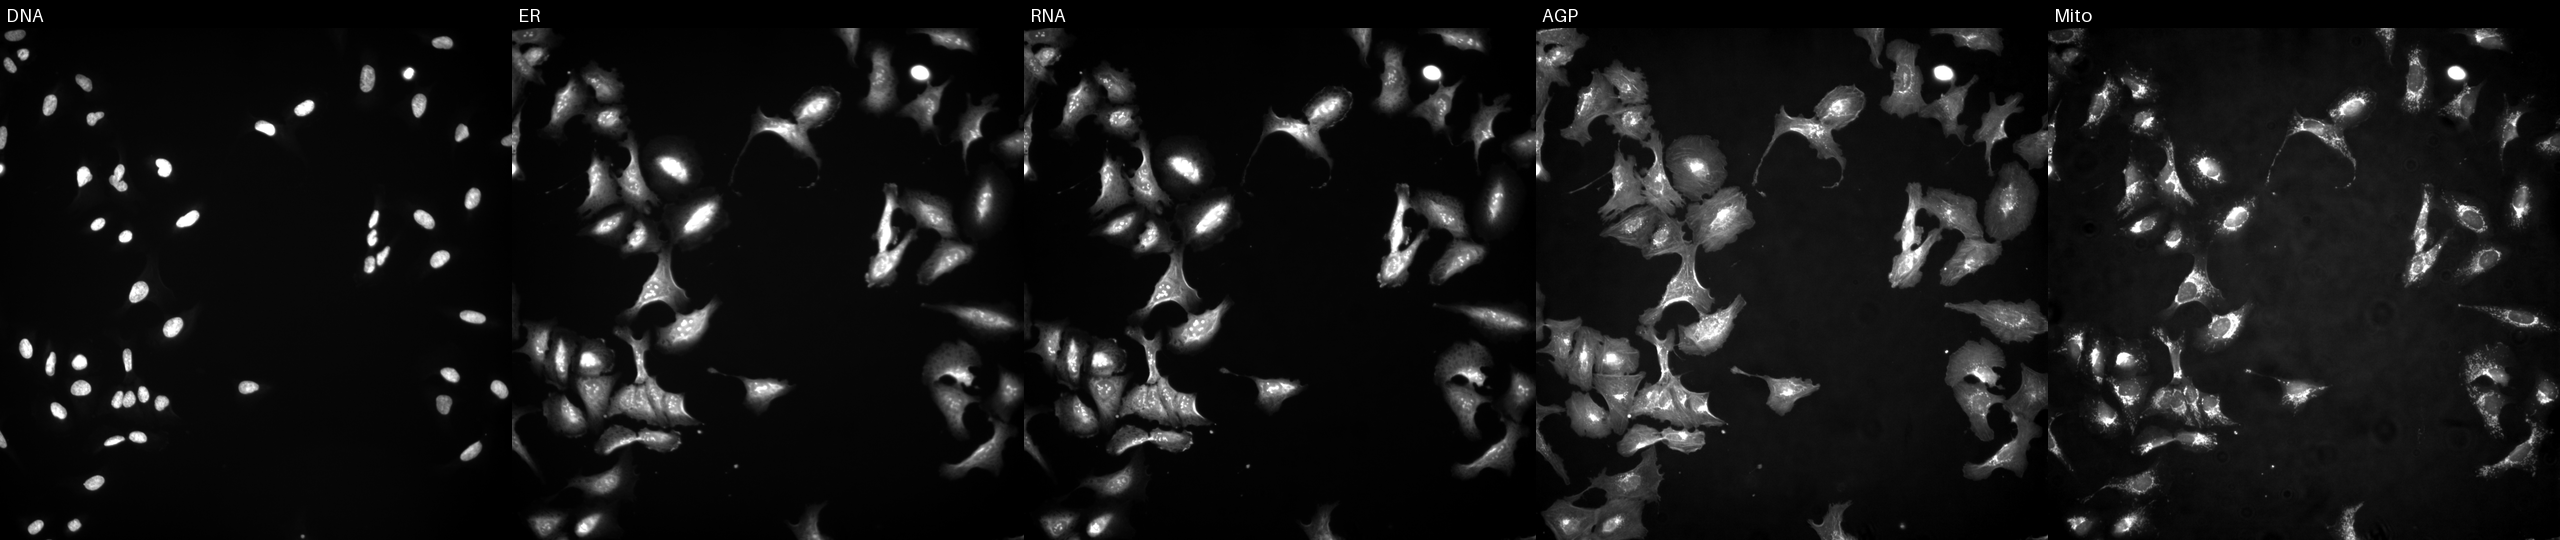
This image strip shows the five Cell Painting channels for a single field of U2OS cells expressing BFP (ORF negative control). Channels (left→right): Hoechst 33342, concanavalin A, SYTO 14, phalloidin and WGA, MitoTracker.